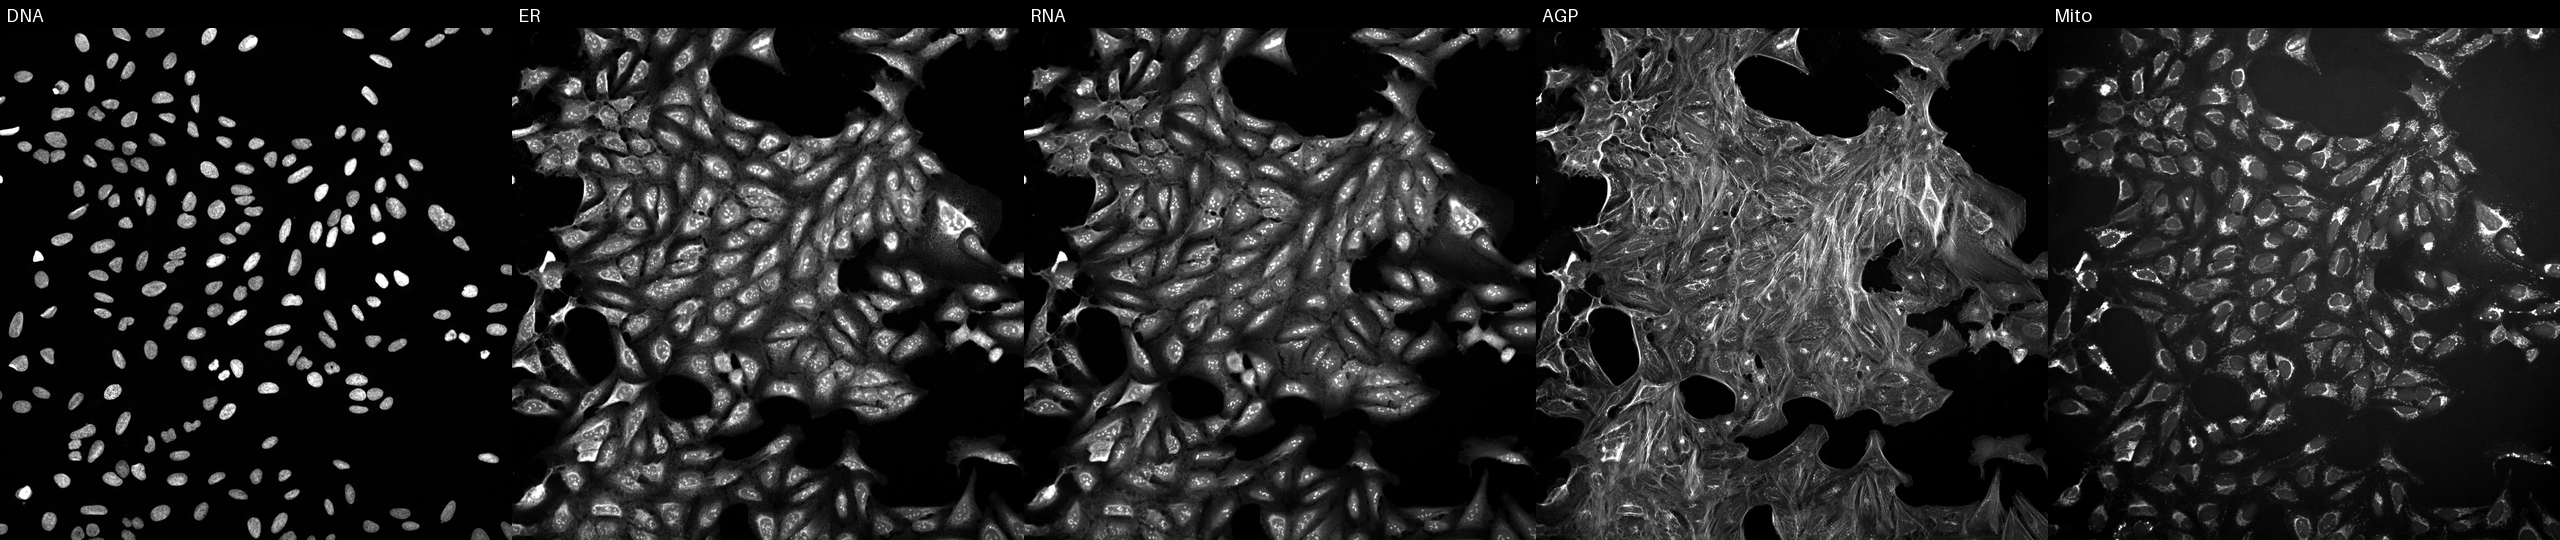
Five-channel Cell Painting image of U2OS cells exposed to a small-molecule compound. The five panels, left to right, show DNA, ER, RNA, AGP, and Mito. Source 10, plate Dest210727-153003, well G05.